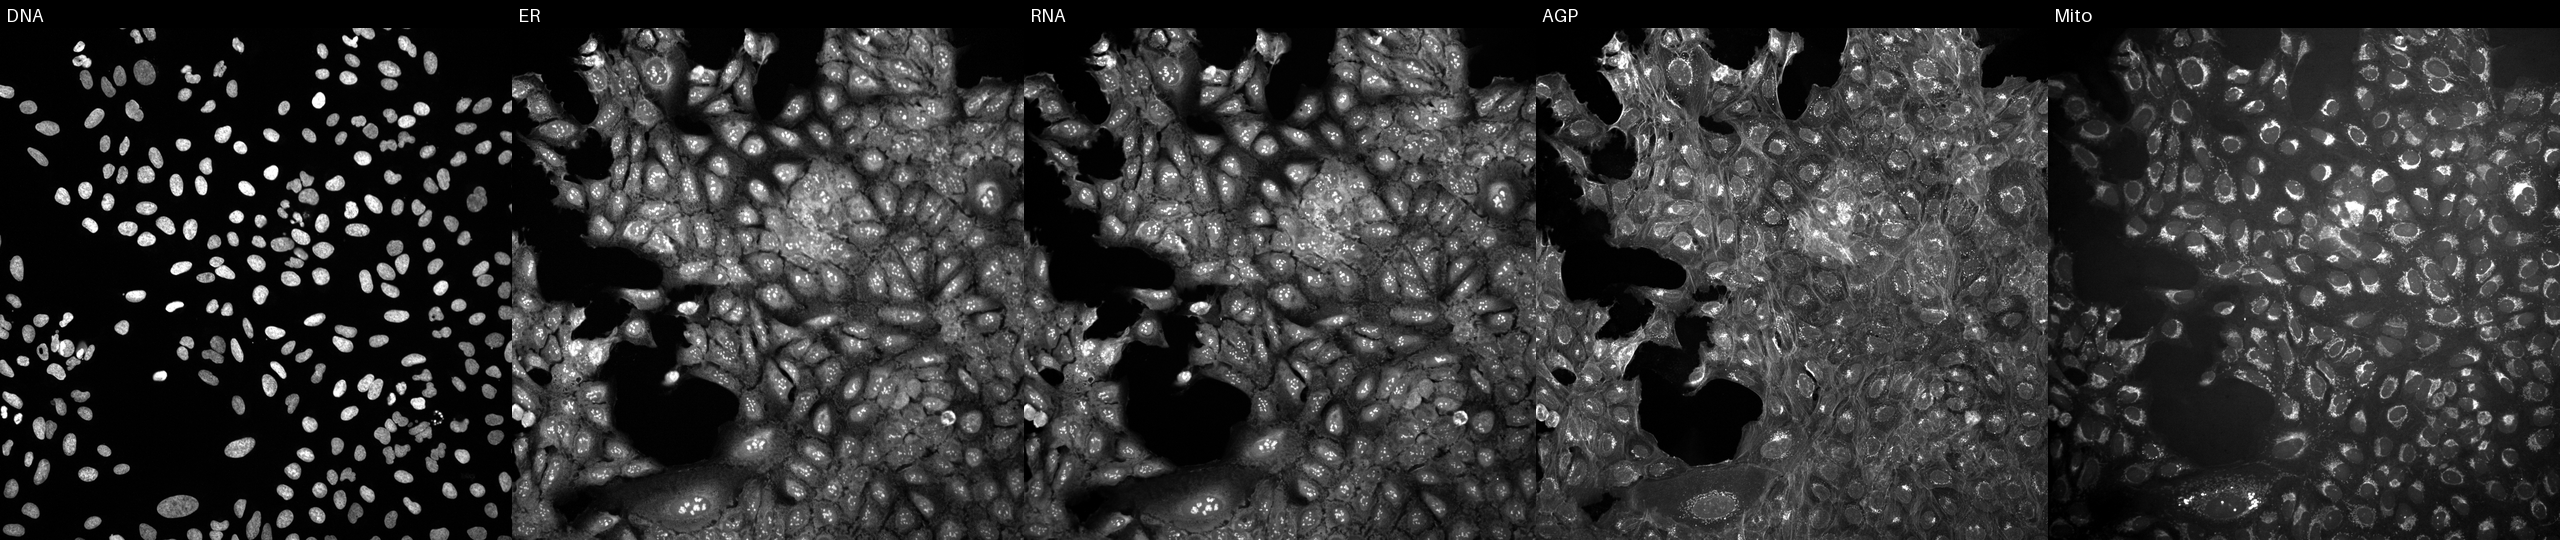
JUMP Cell Painting — COMPOUND plate. U2OS cells in an empty control well (no perturbation) (JUMP id JCP2022_999999). The five panels, left to right, show DNA (nuclei); ER (endoplasmic reticulum); RNA (nucleoli and cytoplasmic RNA); AGP (actin cytoskeleton, Golgi, and plasma membrane); Mito (mitochondria). Source 10, plate Dest210531-152149, well J10.